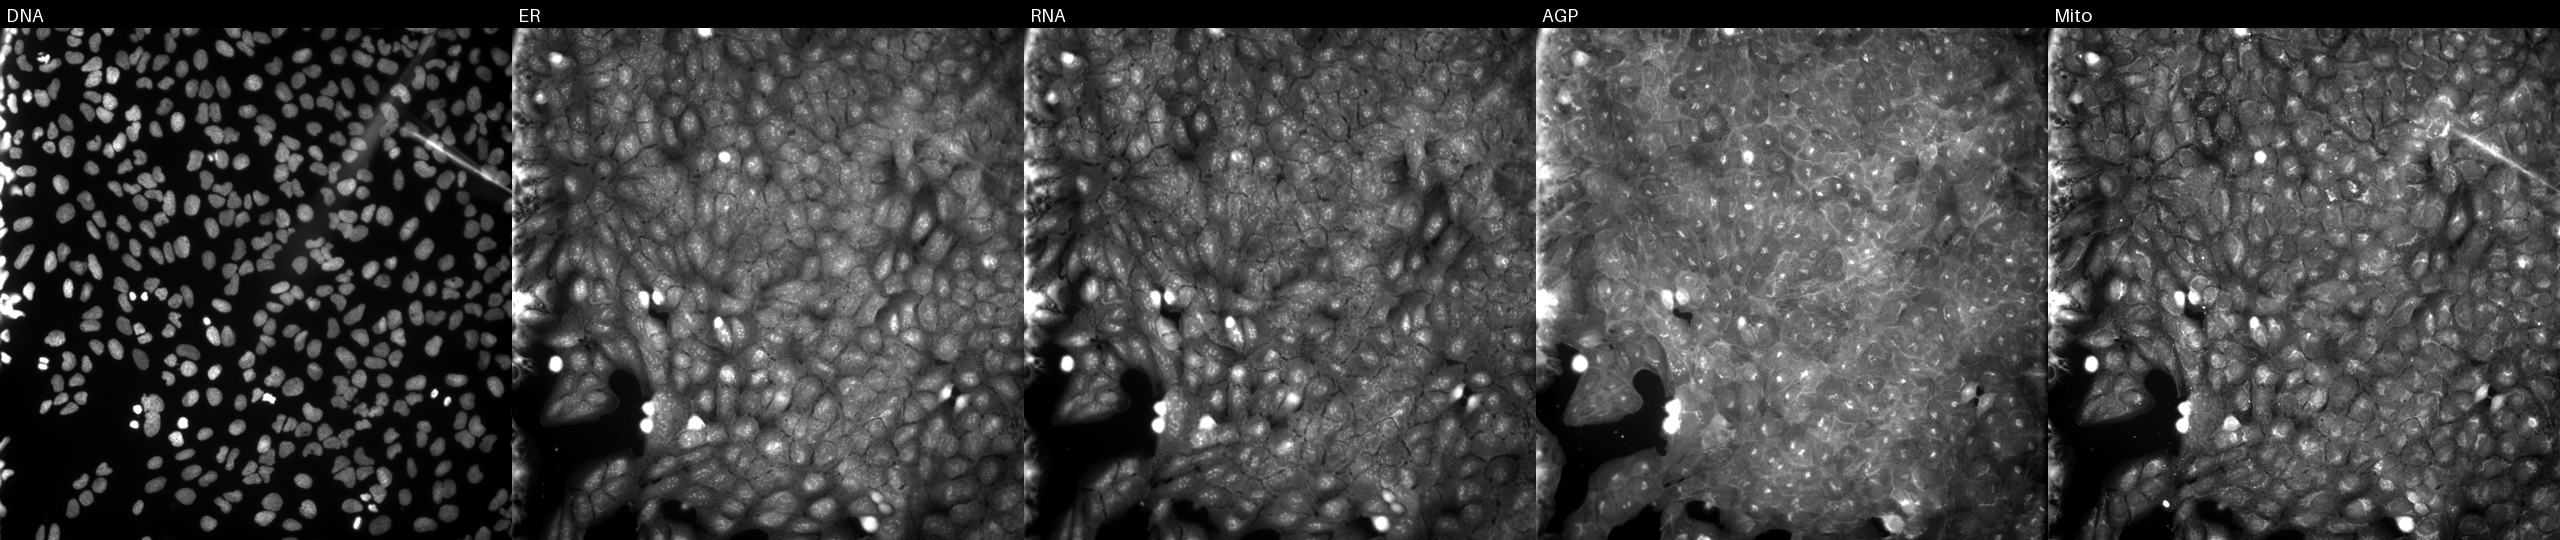
U2OS cells, Cell Painting assay, exposed to a small-molecule compound (InChIKey HKPDYQSNDOCOQL-UHFFFAOYSA-N) [SMILES: CCCC(=O)Nc1ccc2nn(-c3ccc(CC)cc3)nc2c1]. From left to right: DNA (nuclei); ER (endoplasmic reticulum); RNA (nucleoli and cytoplasmic RNA); AGP (actin cytoskeleton, Golgi, and plasma membrane); Mito (mitochondria). Each panel is percentile-stretched 16-bit fluorescence. Source 9, plate GR00003381, well Q11.